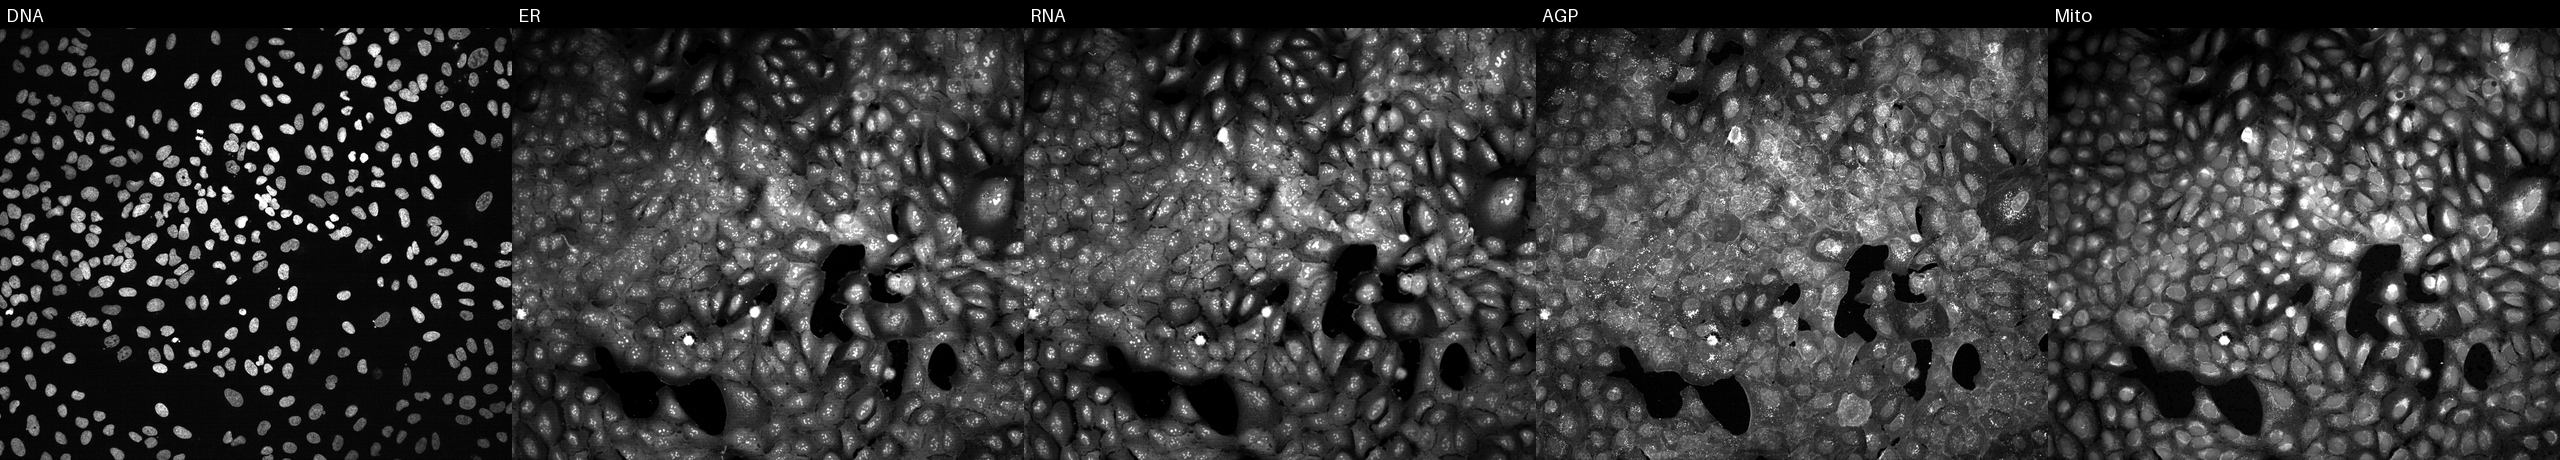
High-content fluorescence microscopy (Cell Painting). Cell line: U2OS. Perturbation: CRISPR-edited to disrupt SLC25A25. From left to right: Hoechst 33342, concanavalin A, SYTO 14, phalloidin and WGA, MitoTracker.